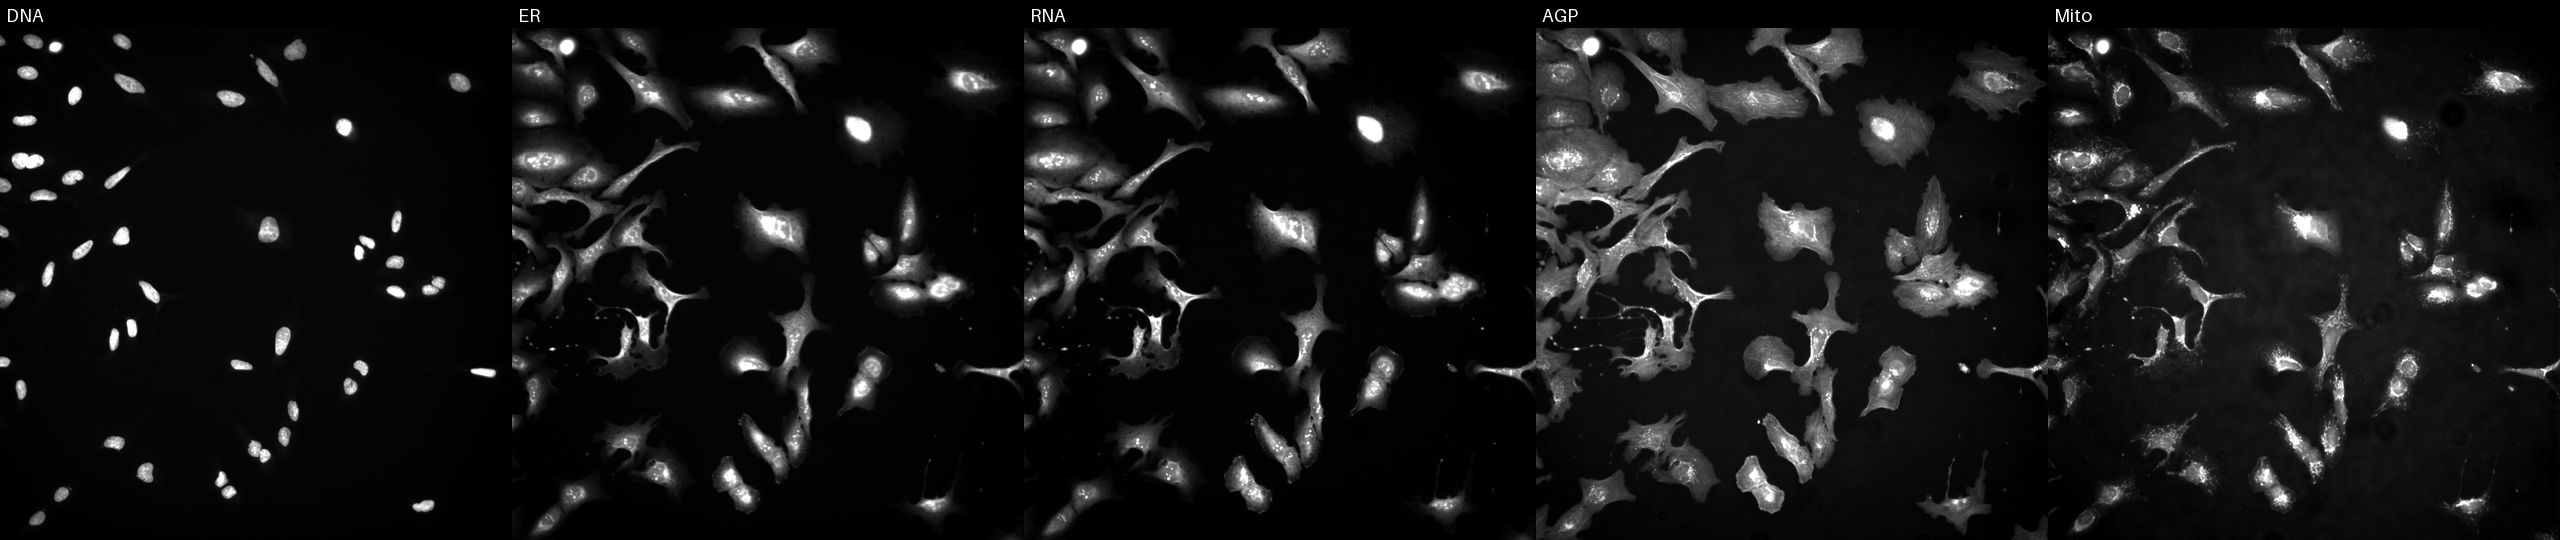
This image strip shows the five Cell Painting channels for a single field of U2OS cells overexpressing AKT3 via ORF transduction (JUMP id JCP2022_913970). Panels show, left to right, DNA (nuclei); ER (endoplasmic reticulum); RNA (nucleoli and cytoplasmic RNA); AGP (actin cytoskeleton, Golgi, and plasma membrane); Mito (mitochondria).